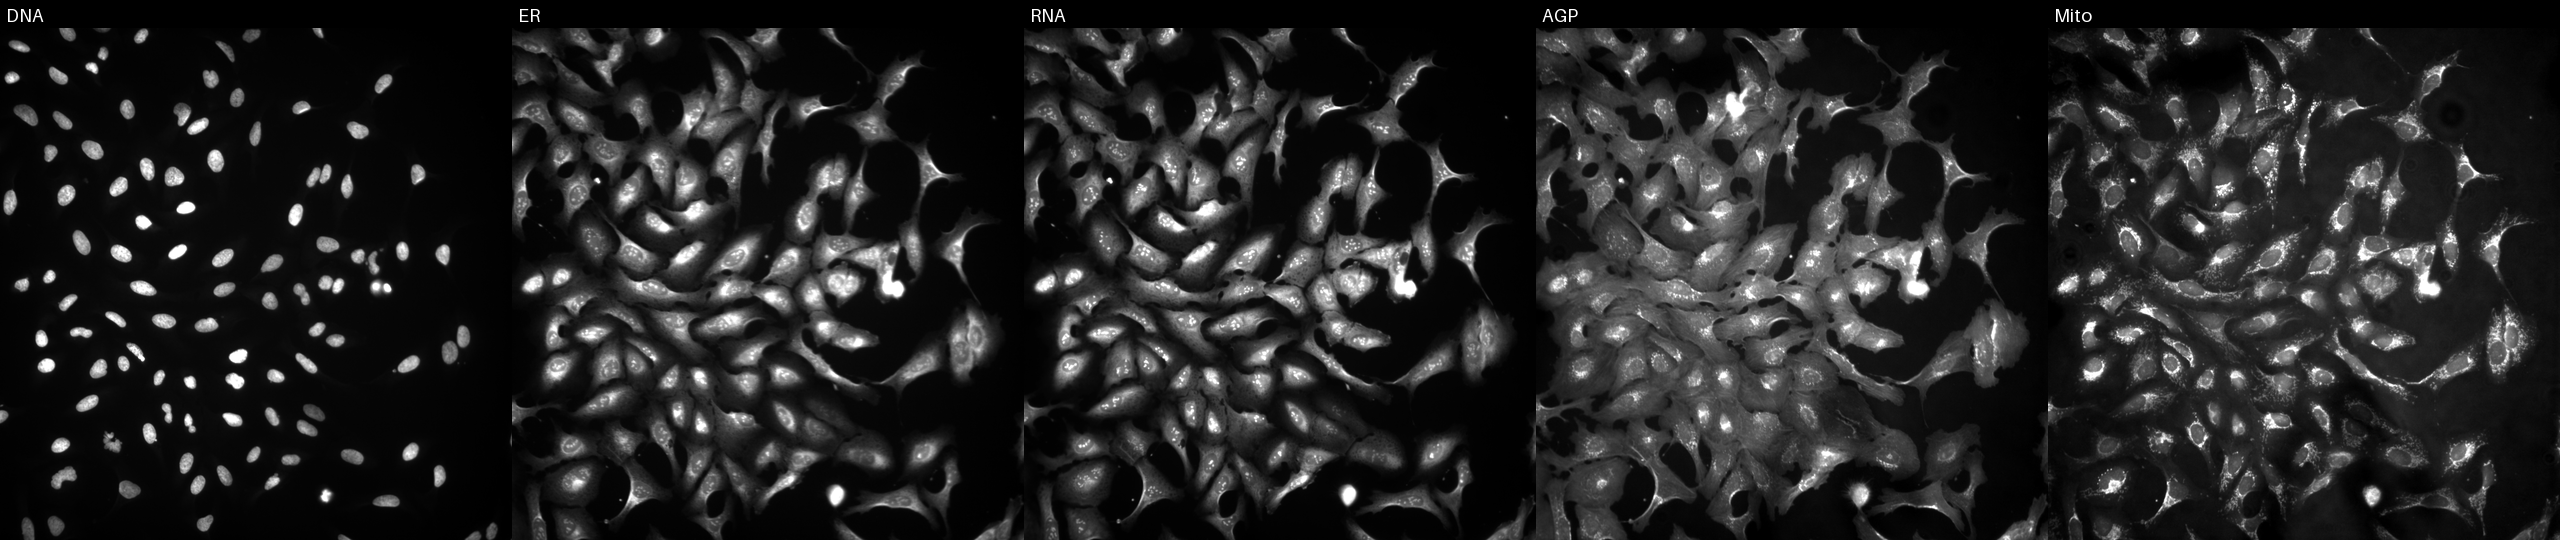
U2OS cells, Cell Painting assay, transduced with an ORF construct for SLC12A4 (JUMP id JCP2022_906518). The five panels, left to right, show DNA, ER, RNA, AGP, and Mito. Each panel is percentile-stretched 16-bit fluorescence.